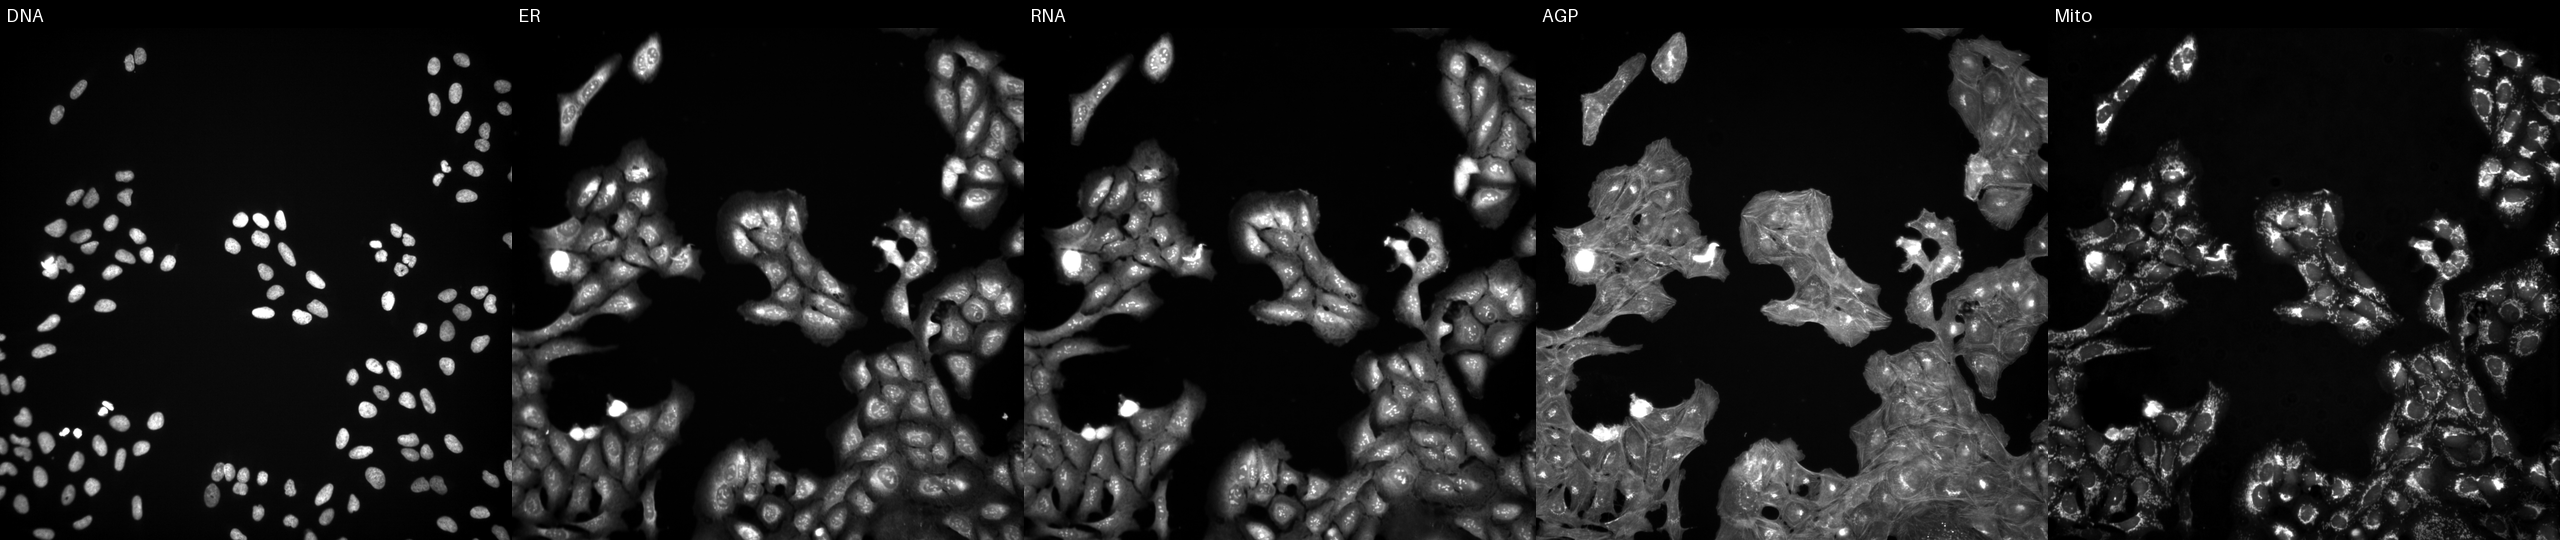
U2OS cells, Cell Painting assay, exposed to DMSO alone as a negative control (JUMP id JCP2022_033924). From left to right: DNA (nuclei); ER (endoplasmic reticulum); RNA (nucleoli and cytoplasmic RNA); AGP (actin cytoskeleton, Golgi, and plasma membrane); Mito (mitochondria). Each panel is percentile-stretched 16-bit fluorescence.